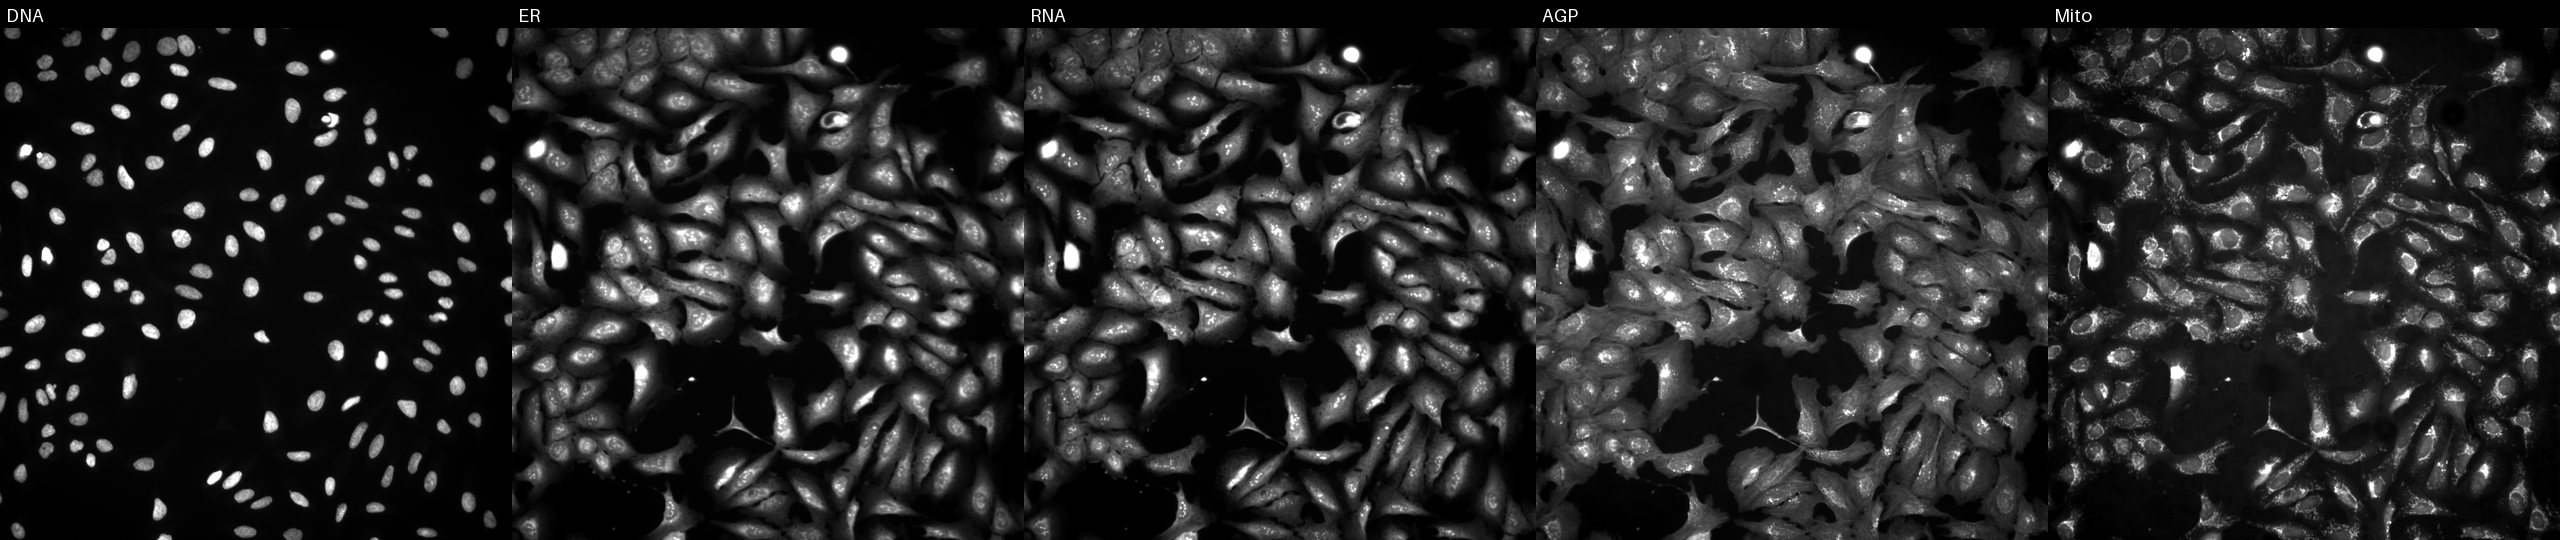
JUMP Cell Painting — ORF plate. U2OS cells with MRPL45 overexpressed (ORF) (JUMP id JCP2022_911936). From left to right: Hoechst 33342, concanavalin A, SYTO 14, phalloidin and WGA, MitoTracker.